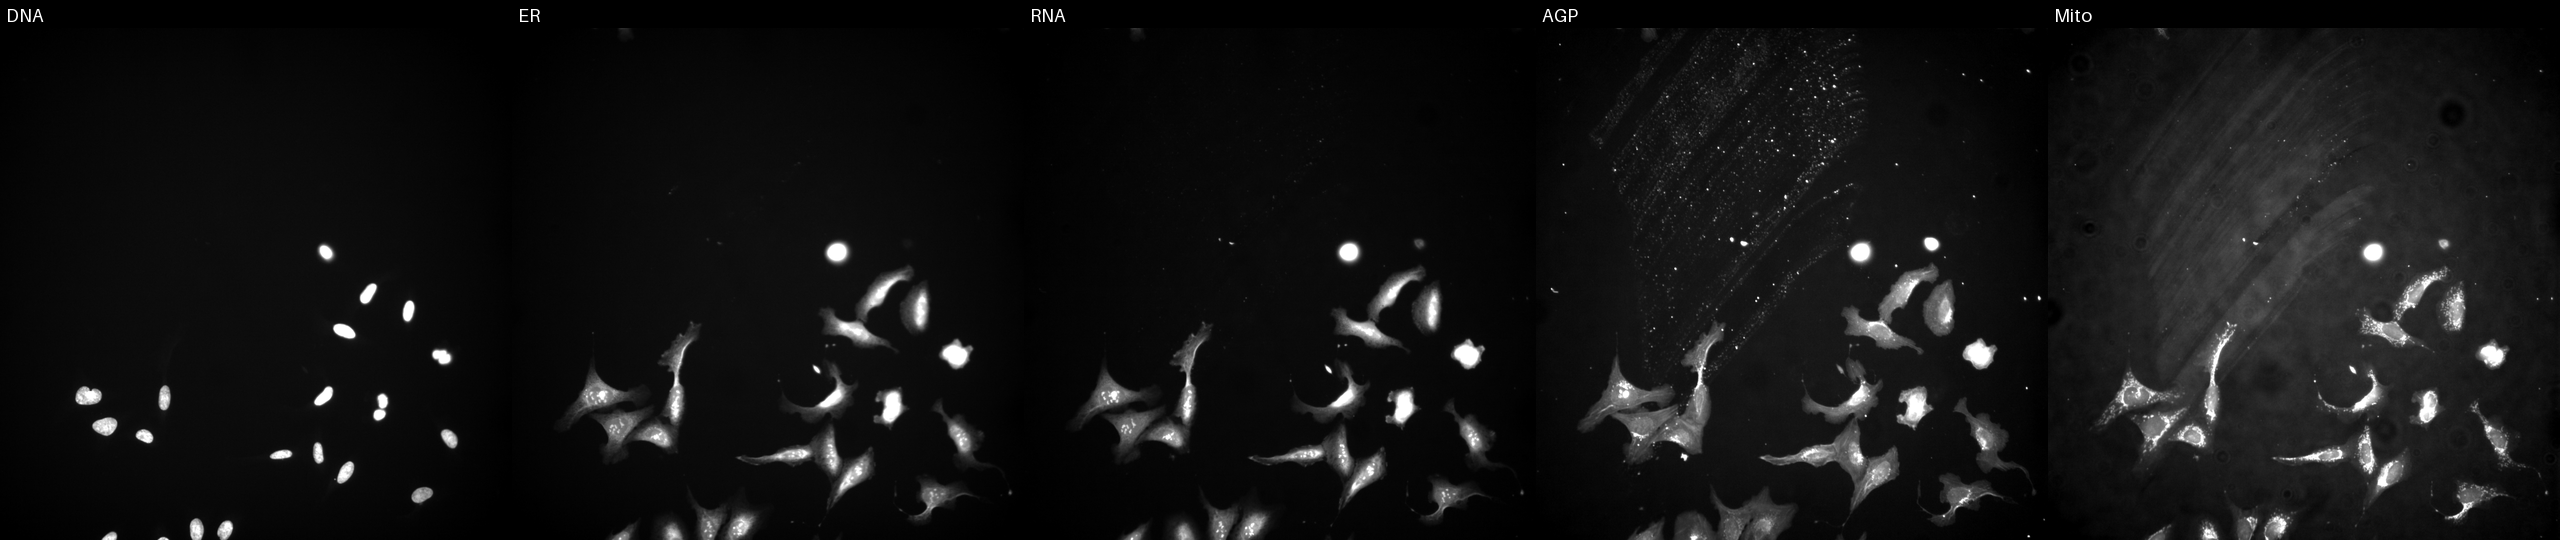
Five-channel Cell Painting image of U2OS cells in an empty control well (no perturbation) (JUMP id JCP2022_999999). From left to right: DNA, ER, RNA, AGP, and Mito. Source 4, plate BR00117035, well P23.